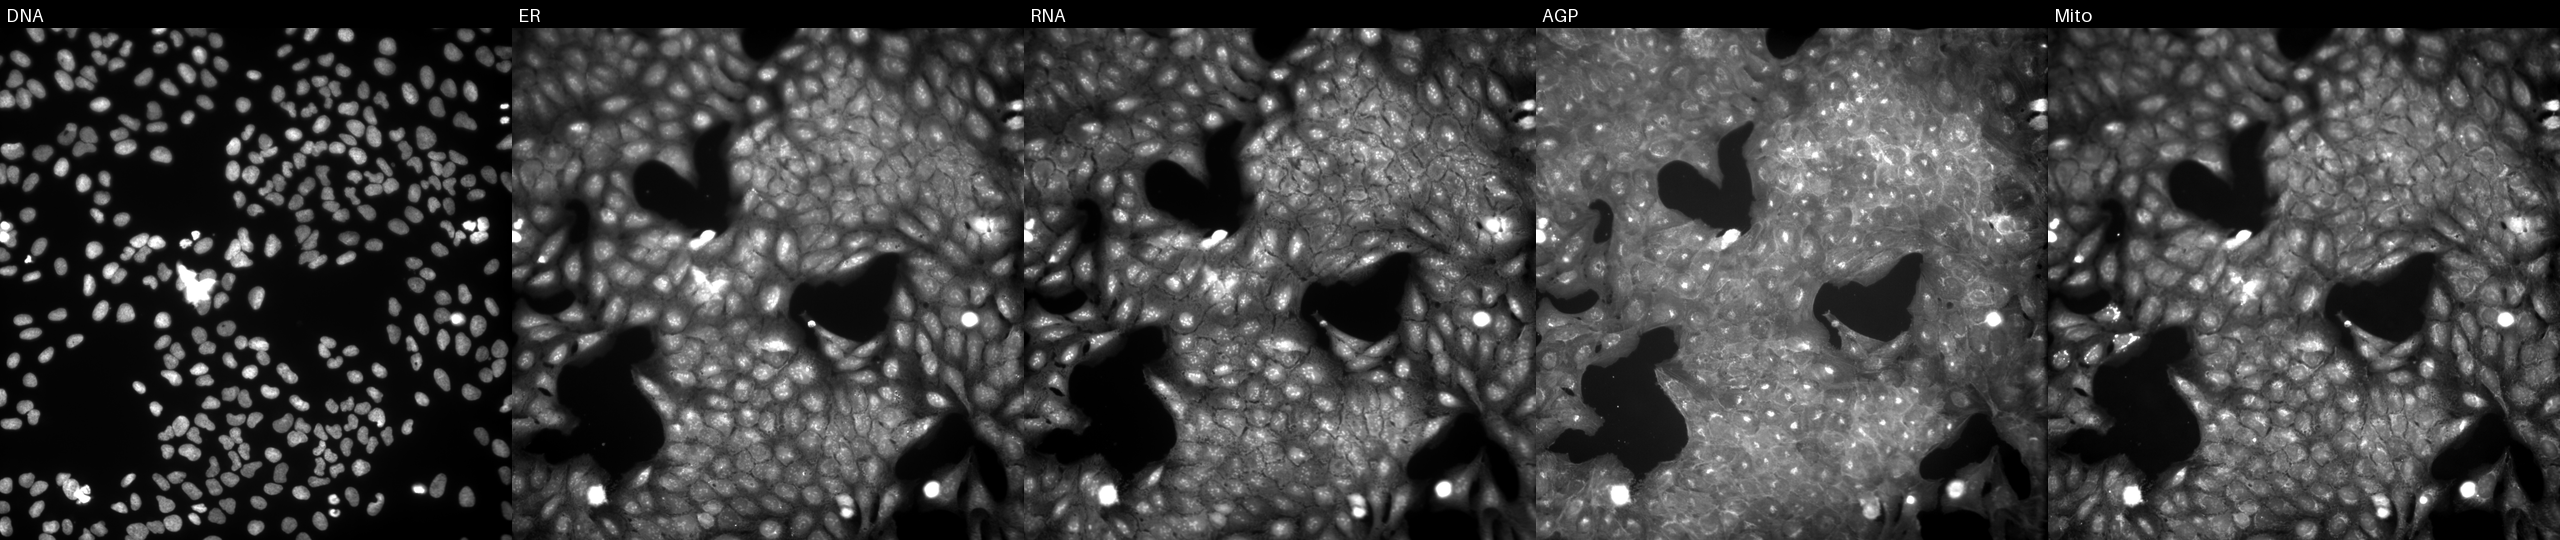
Five-channel Cell Painting image of U2OS cells treated with a small-molecule compound (InChIKey LLOZTZGFSFSCOS-UHFFFAOYSA-N) (JUMP id JCP2022_050208). Panels show, left to right, Hoechst 33342, concanavalin A, SYTO 14, phalloidin and WGA, MitoTracker.